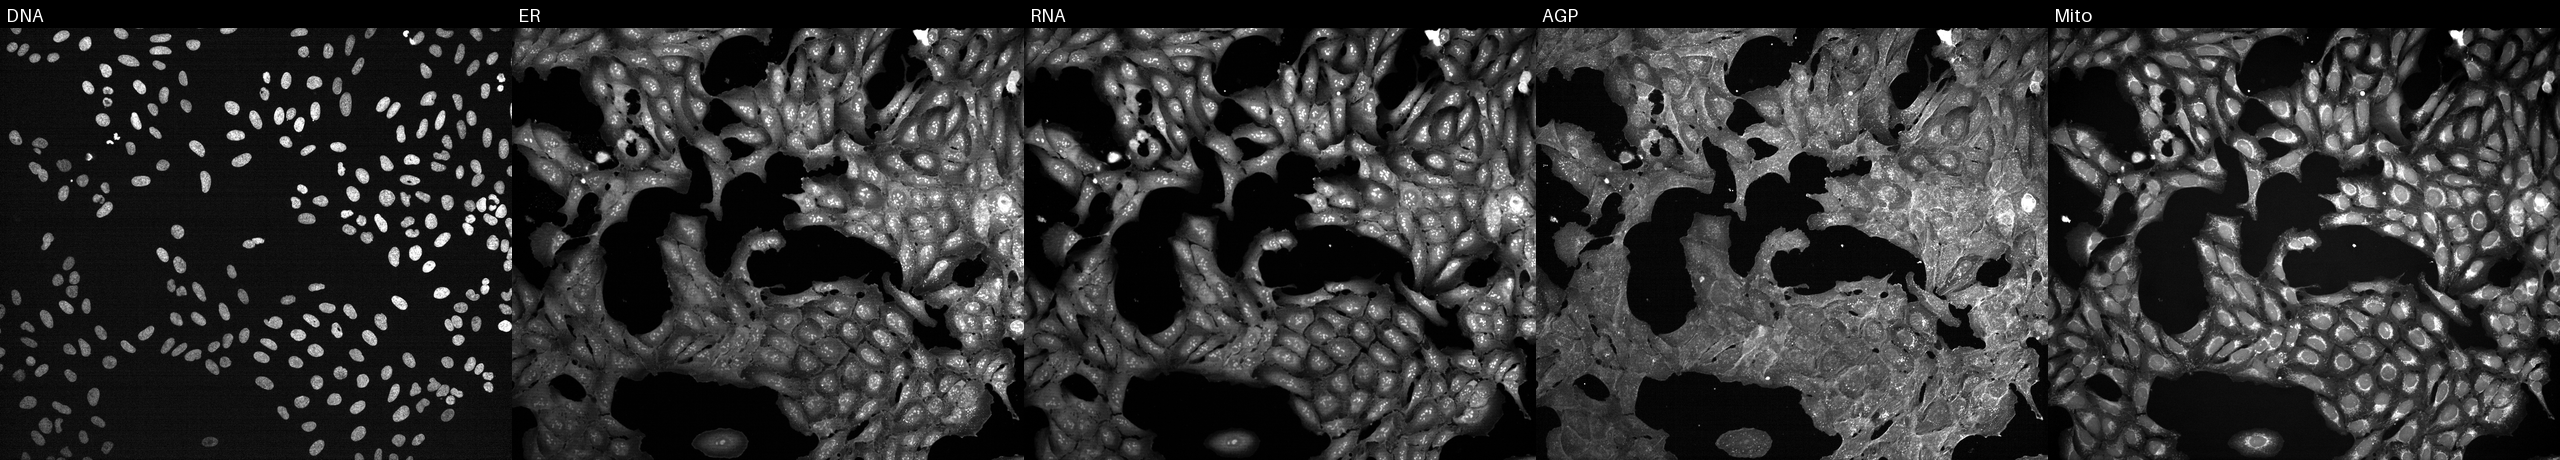
U2OS cells, Cell Painting assay, treated with a small-molecule compound. Channels (left→right): DNA, ER, RNA, AGP, and Mito. Each panel is percentile-stretched 16-bit fluorescence.